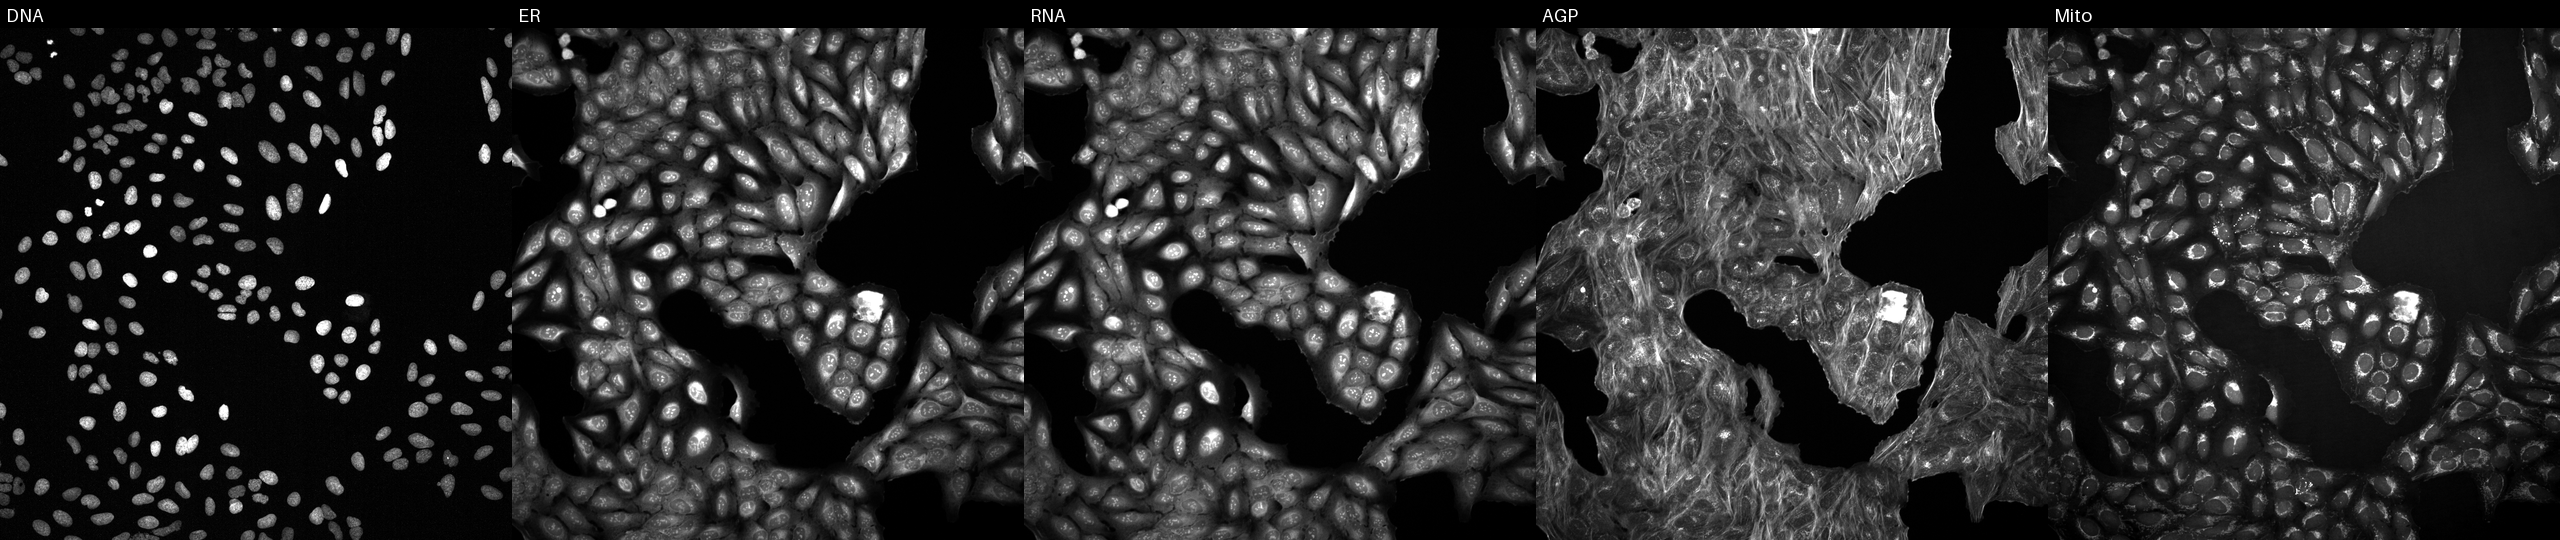
High-content fluorescence microscopy (Cell Painting). Cell line: U2OS. Perturbation: treated with a small-molecule compound (InChIKey BFUPVLGDUAVCBP-UHFFFAOYSA-N) (JUMP id JCP2022_006045). Panels show, left to right, Hoechst 33342, concanavalin A, SYTO 14, phalloidin and WGA, MitoTracker. Source 2, plate 1053601756, well G19.